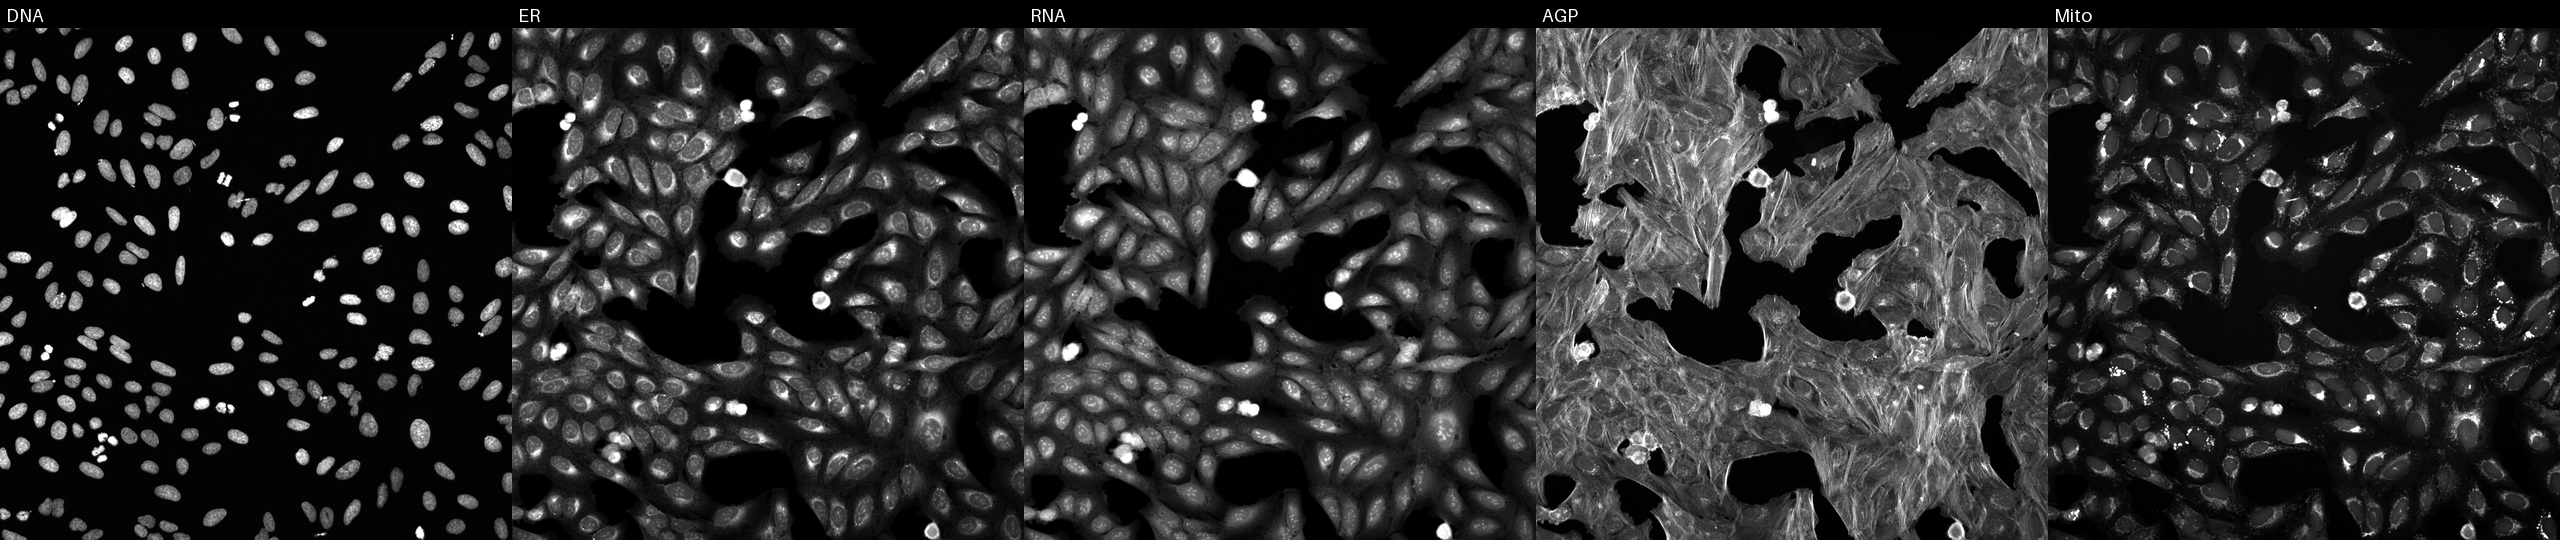
Panels show, left to right, DNA, ER, RNA, AGP, and Mito. U2OS osteosarcoma cells perturbed with a small-molecule compound (InChIKey ZXPBSLWMHWZSDU-UHFFFAOYSA-N) (JUMP id JCP2022_116307). Cell Painting assay, JUMP-CP dataset.